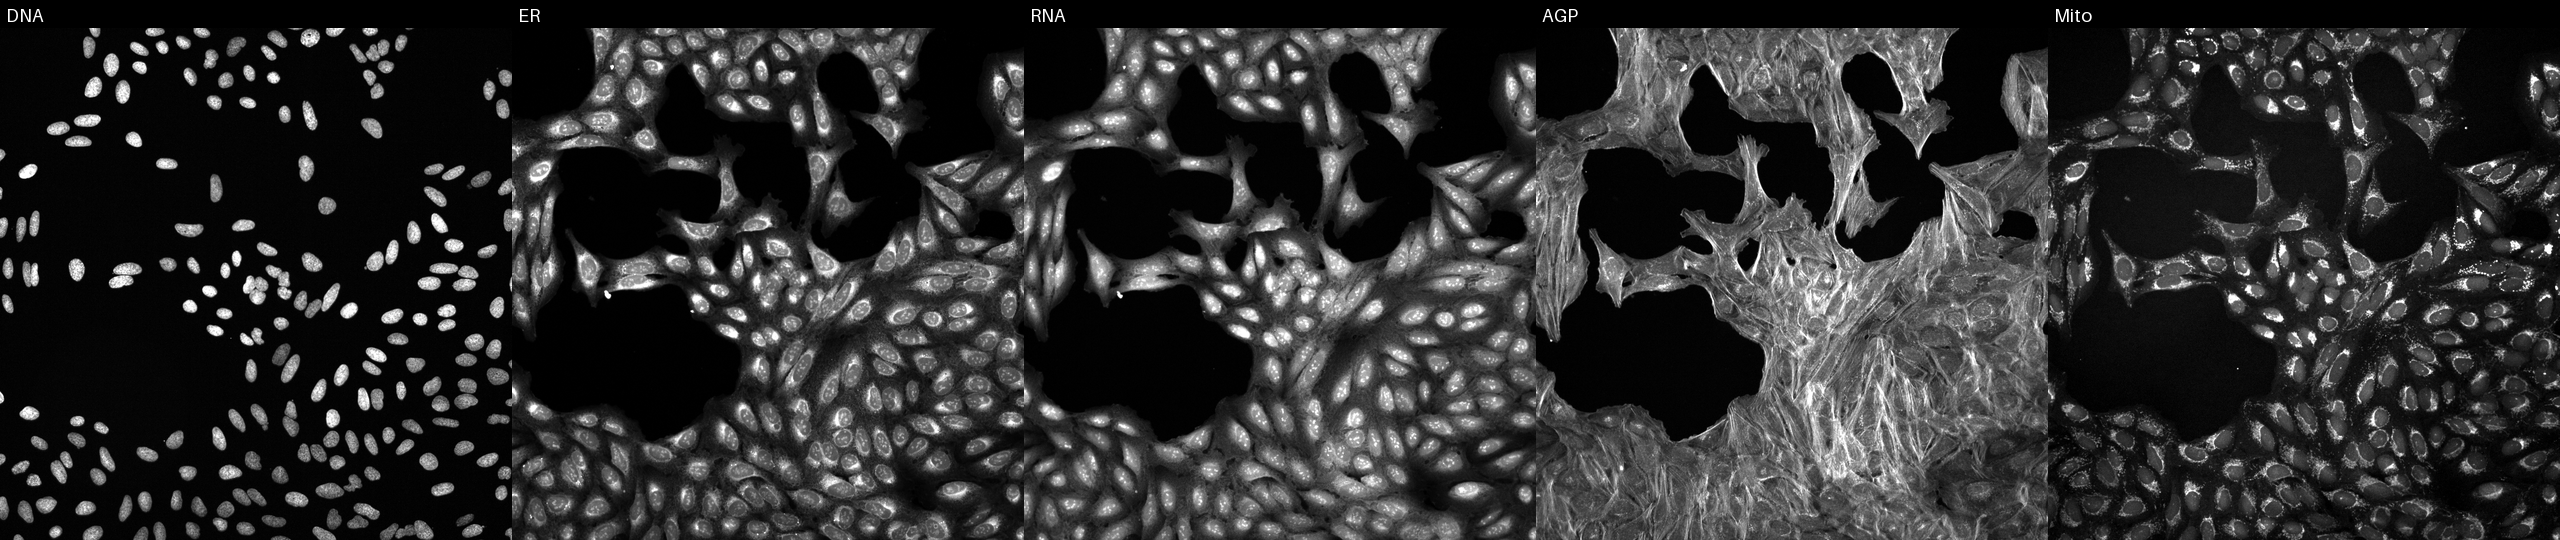
Channels (left→right): DNA, ER, RNA, AGP, and Mito. U2OS osteosarcoma cells perturbed with a small-molecule compound (InChIKey GDMIAXMWLLOYIV-UHFFFAOYSA-N) (JUMP id JCP2022_024758). Cell Painting assay, JUMP-CP dataset.